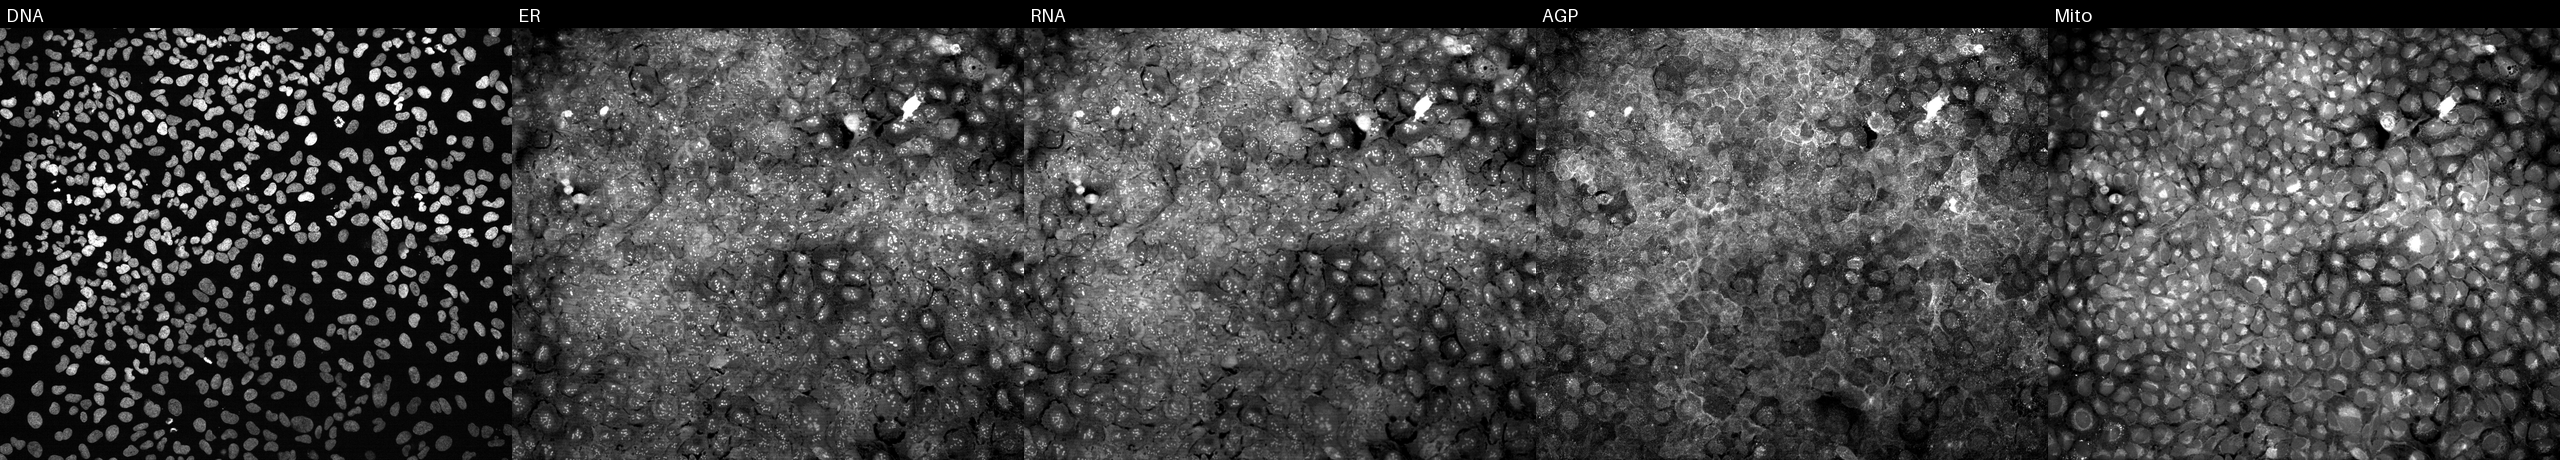
U2OS cells, Cell Painting assay, with IL10RA knocked out by CRISPR. Panels show, left to right, DNA (nuclei); ER (endoplasmic reticulum); RNA (nucleoli and cytoplasmic RNA); AGP (actin cytoskeleton, Golgi, and plasma membrane); Mito (mitochondria). Each panel is percentile-stretched 16-bit fluorescence. Source 13, plate CP-CC9-R1-02, well N06.